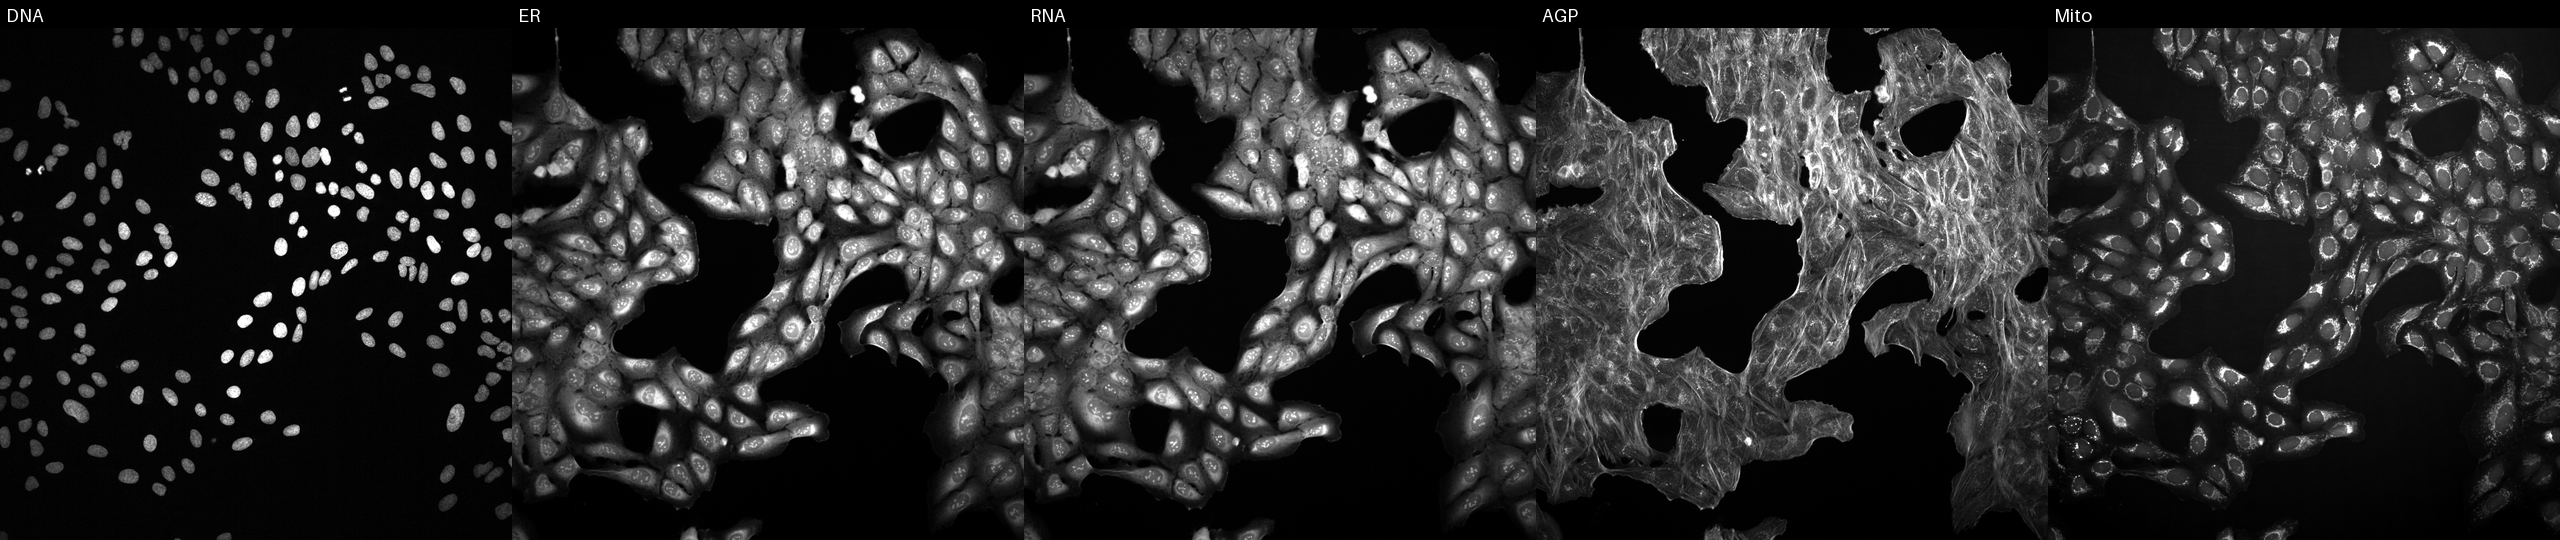
U2OS cells, Cell Painting assay, exposed to DMSO alone as a negative control. From left to right: Hoechst 33342, concanavalin A, SYTO 14, phalloidin and WGA, MitoTracker. Each panel is percentile-stretched 16-bit fluorescence.